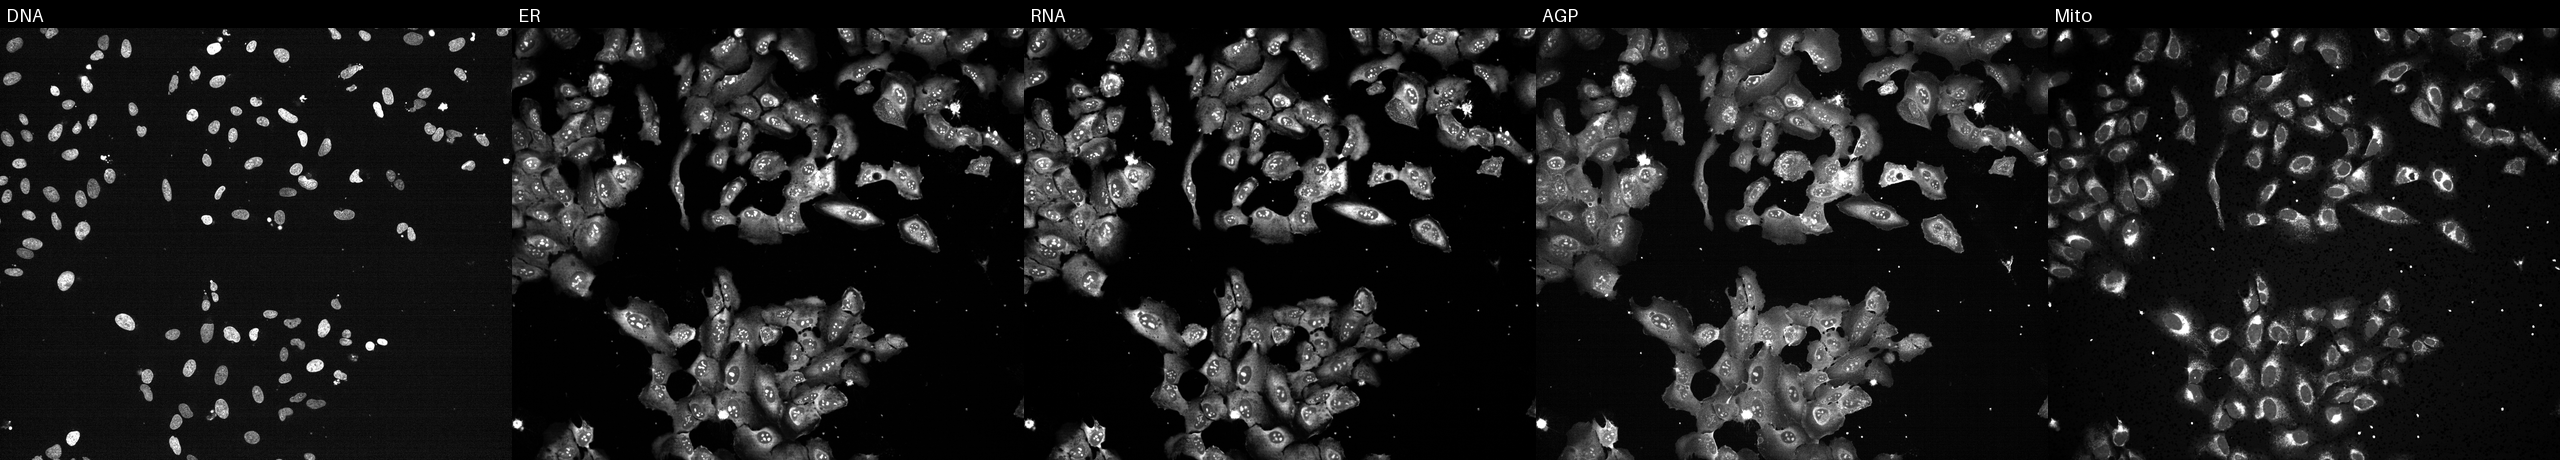
High-content fluorescence microscopy (Cell Painting). Cell line: U2OS. Perturbation: treated with TC-S-7004 (positive-control compound) (JUMP id JCP2022_012818). Panels show, left to right, Hoechst 33342, concanavalin A, SYTO 14, phalloidin and WGA, MitoTracker.